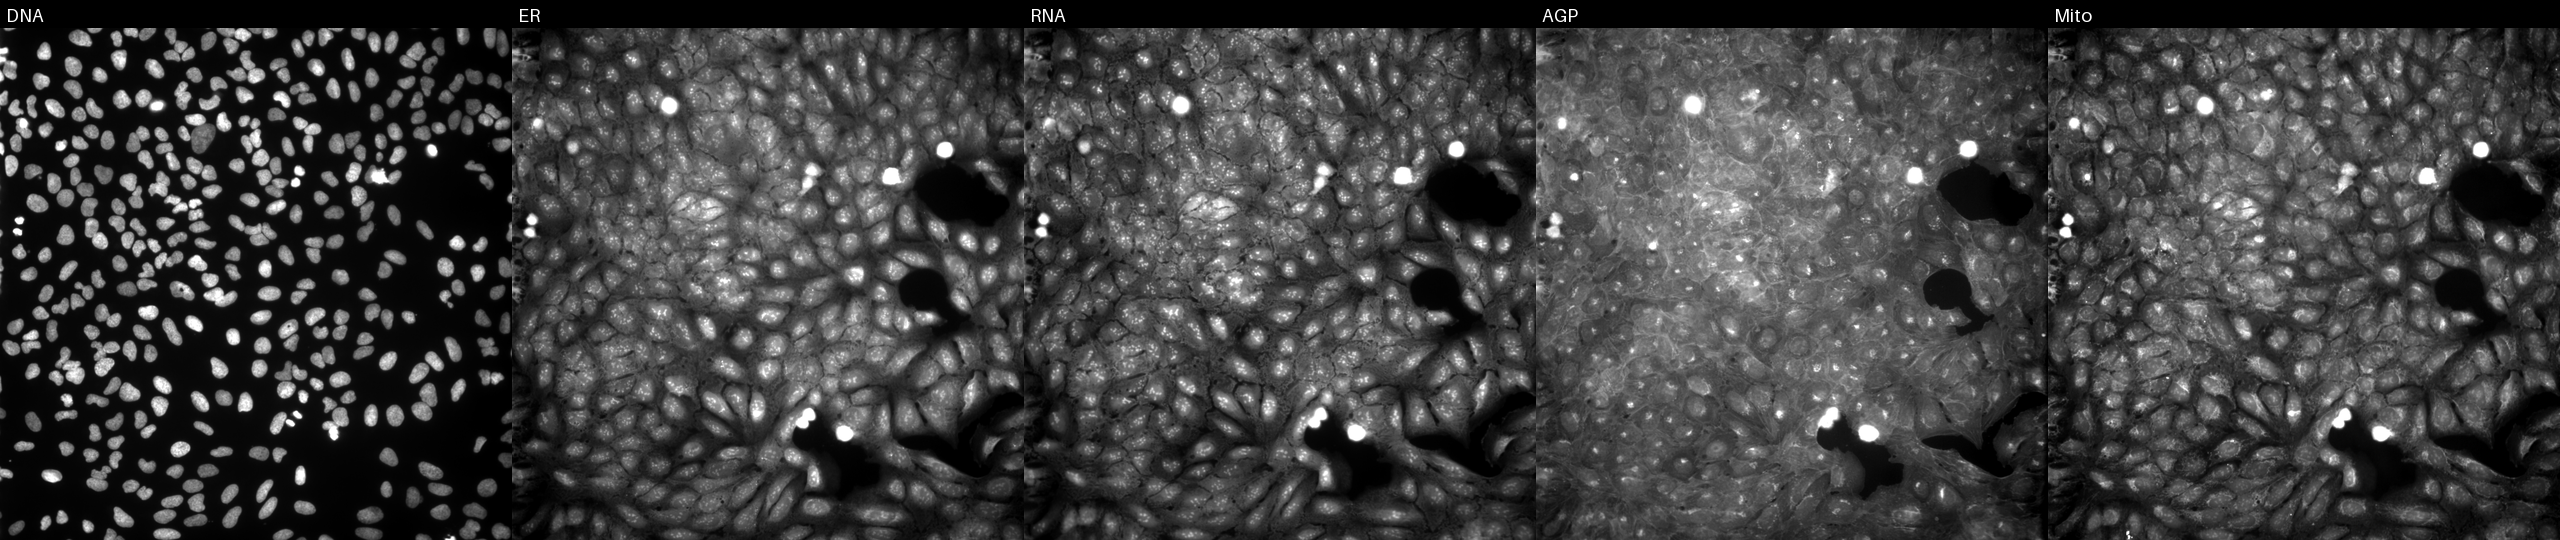
U2OS cells, Cell Painting assay, treated with DMSO vehicle only (negative control) (JUMP id JCP2022_033924). Panels show, left to right, DNA (nuclei); ER (endoplasmic reticulum); RNA (nucleoli and cytoplasmic RNA); AGP (actin cytoskeleton, Golgi, and plasma membrane); Mito (mitochondria). Each panel is percentile-stretched 16-bit fluorescence.